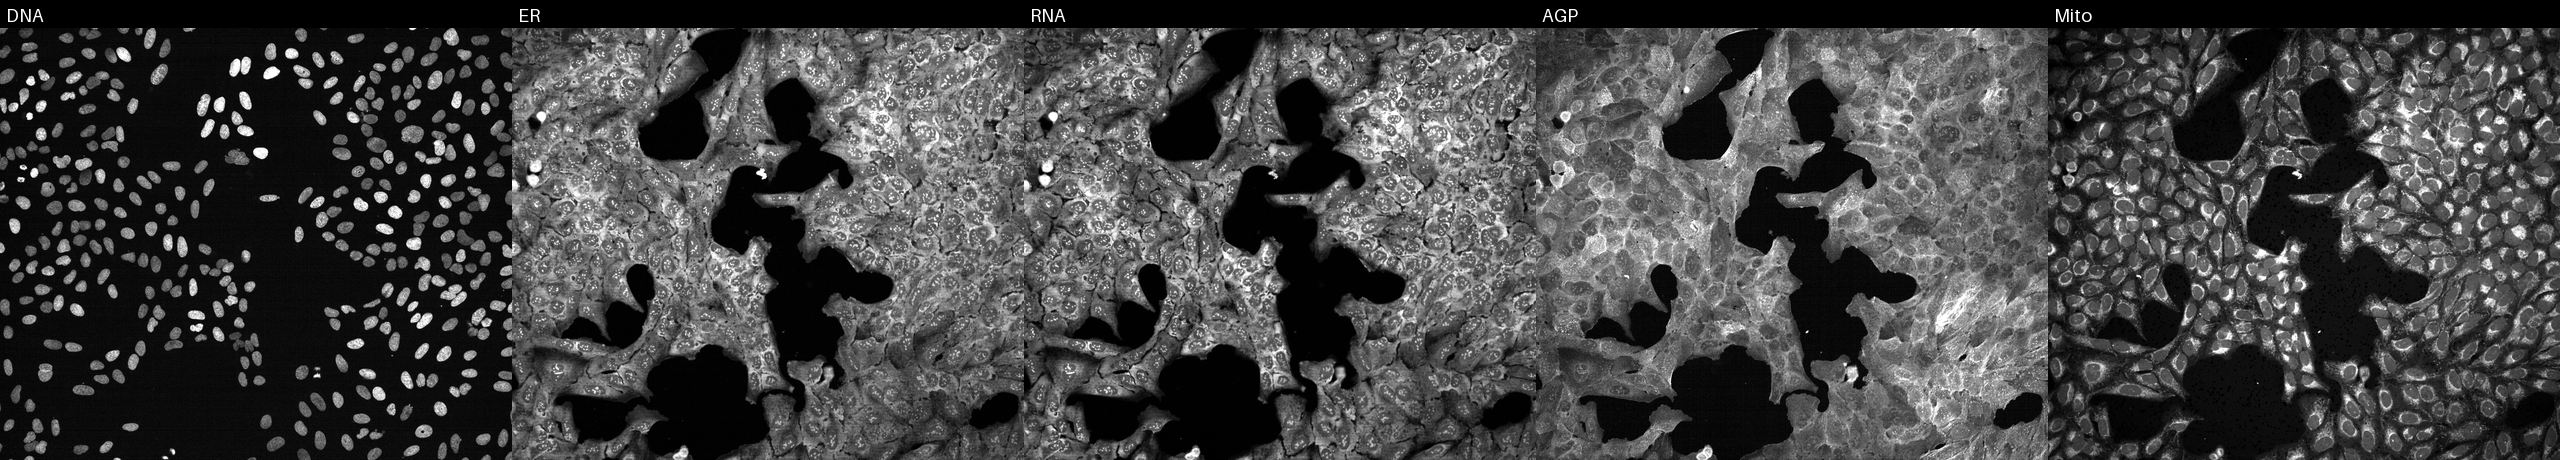
Five-channel Cell Painting image of U2OS cells exposed to the positive-control compound dexamethasone. Channels (left→right): DNA, ER, RNA, AGP, and Mito.